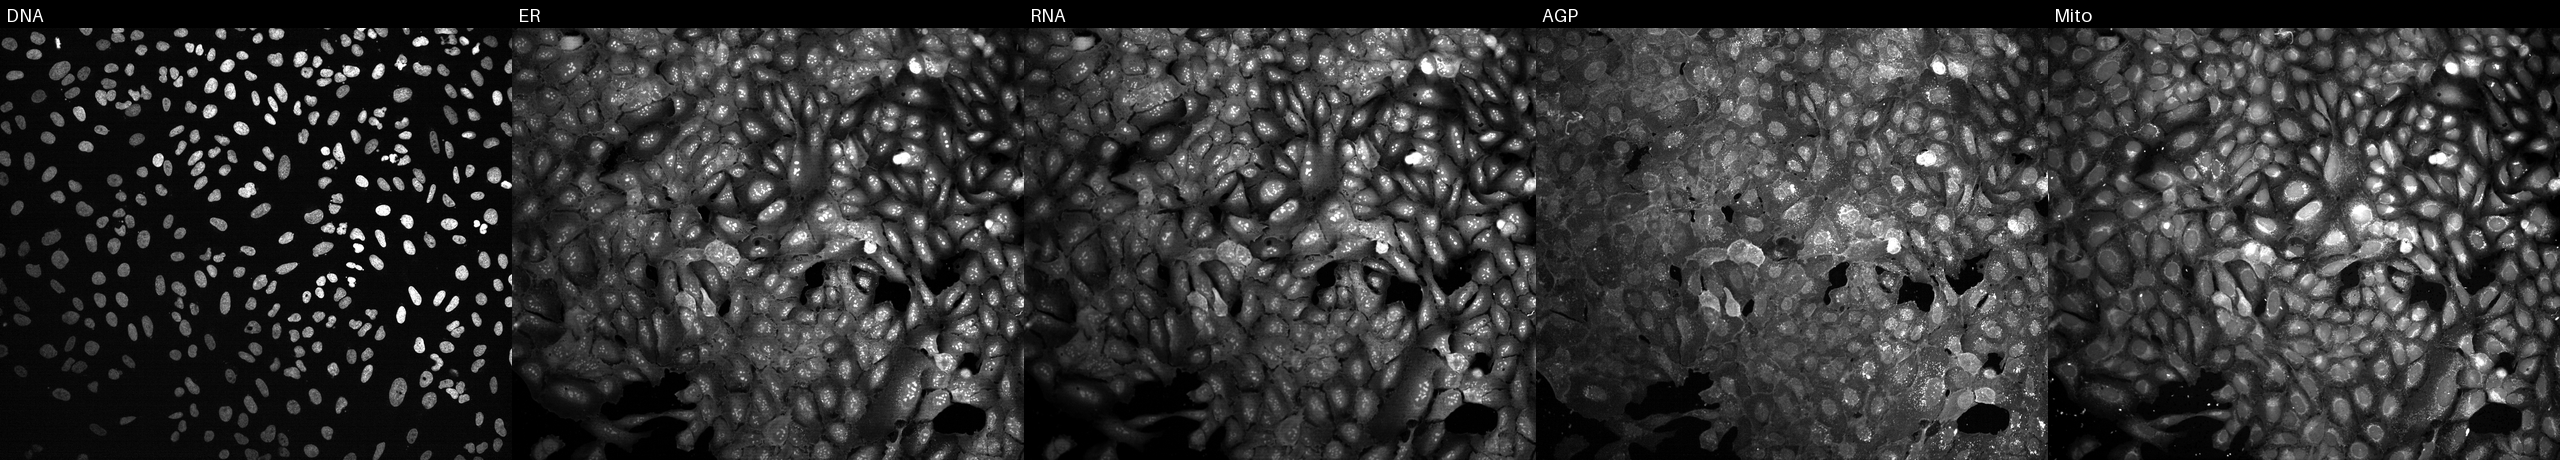
From left to right: DNA (nuclei); ER (endoplasmic reticulum); RNA (nucleoli and cytoplasmic RNA); AGP (actin cytoskeleton, Golgi, and plasma membrane); Mito (mitochondria). U2OS osteosarcoma cells with ST13 knocked out by CRISPR. Cell Painting assay, JUMP-CP dataset. Source 13, plate CP-CC9-R1-01, well A04.